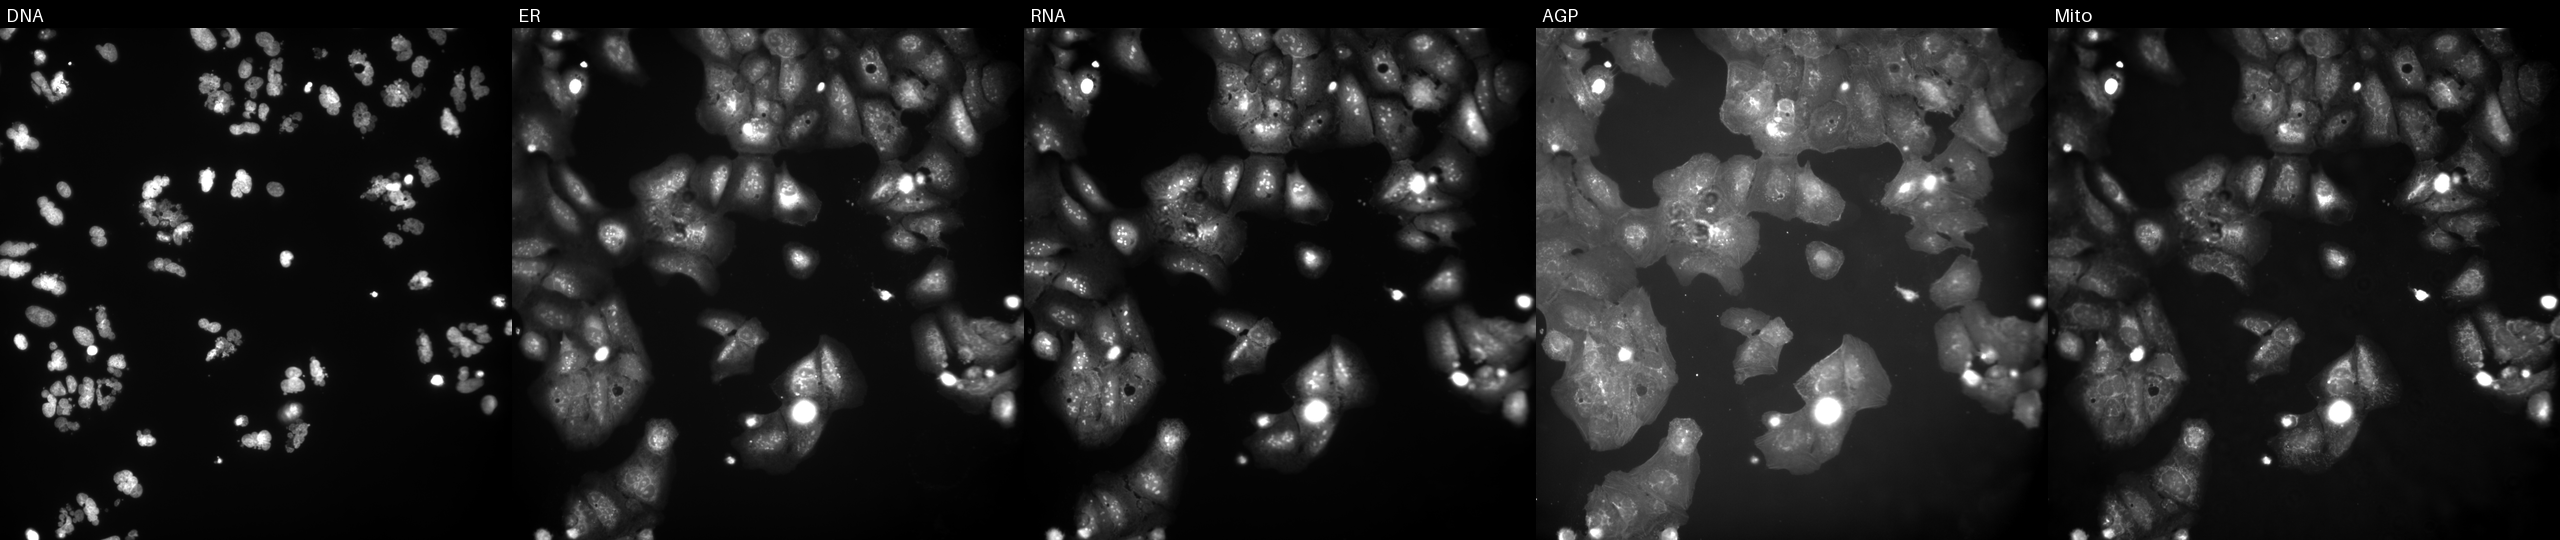
Five-channel Cell Painting image of U2OS cells exposed to a small-molecule compound [SMILES: COc1ccc(S(=O)(=O)Nc2cc(C)ccc2OC)cc1]. From left to right: DNA (nuclei); ER (endoplasmic reticulum); RNA (nucleoli and cytoplasmic RNA); AGP (actin cytoskeleton, Golgi, and plasma membrane); Mito (mitochondria).